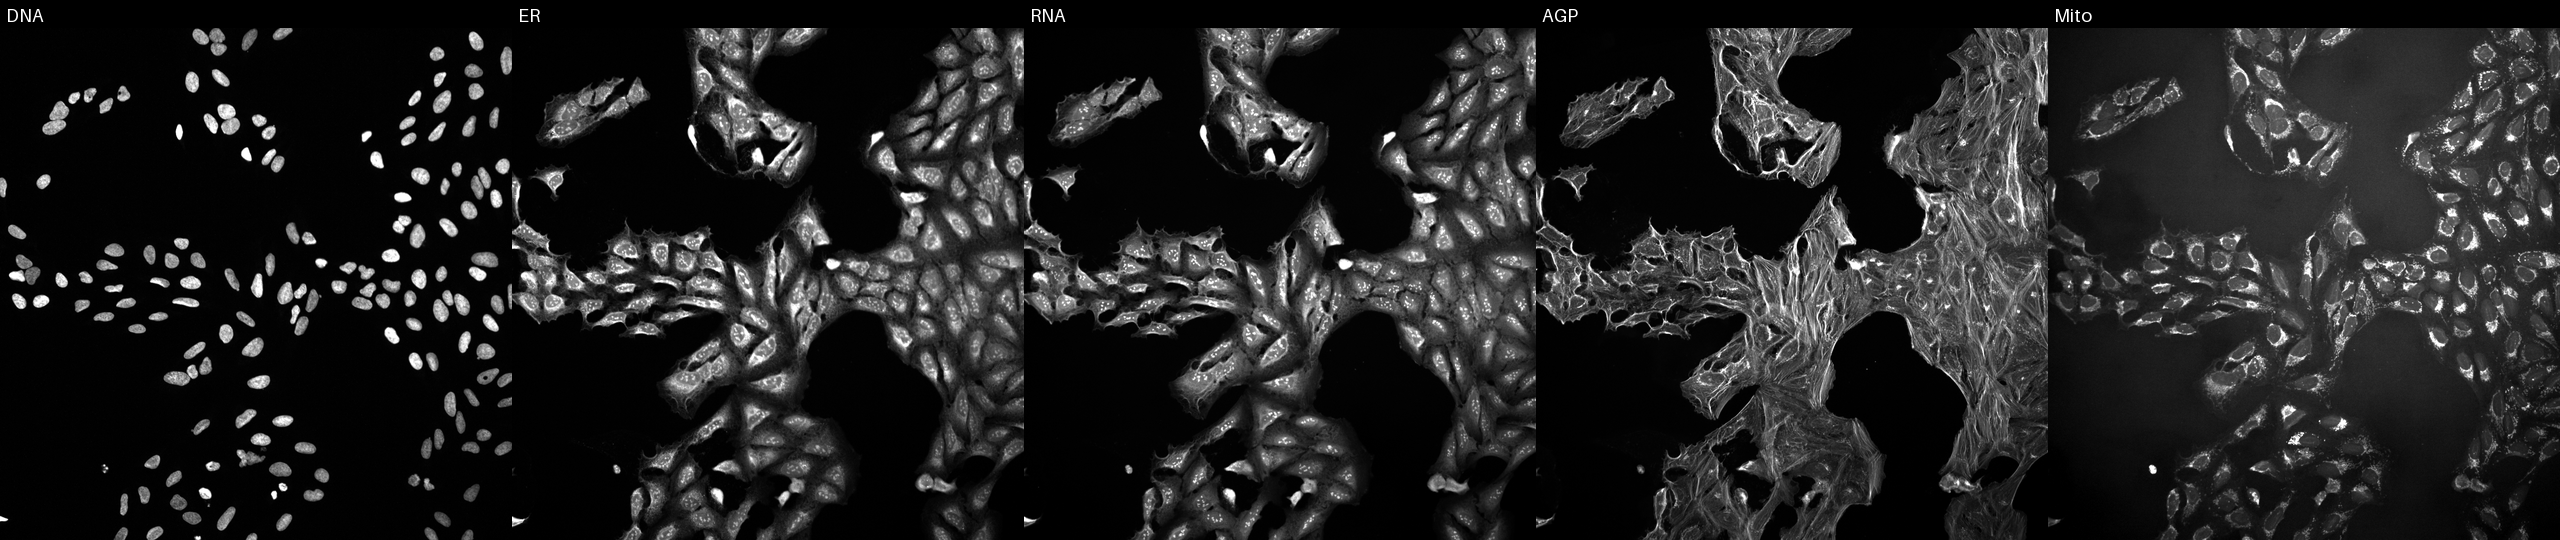
Five-channel Cell Painting image of U2OS cells treated with DMSO vehicle only (negative control). Panels show, left to right, DNA (nuclei); ER (endoplasmic reticulum); RNA (nucleoli and cytoplasmic RNA); AGP (actin cytoskeleton, Golgi, and plasma membrane); Mito (mitochondria).